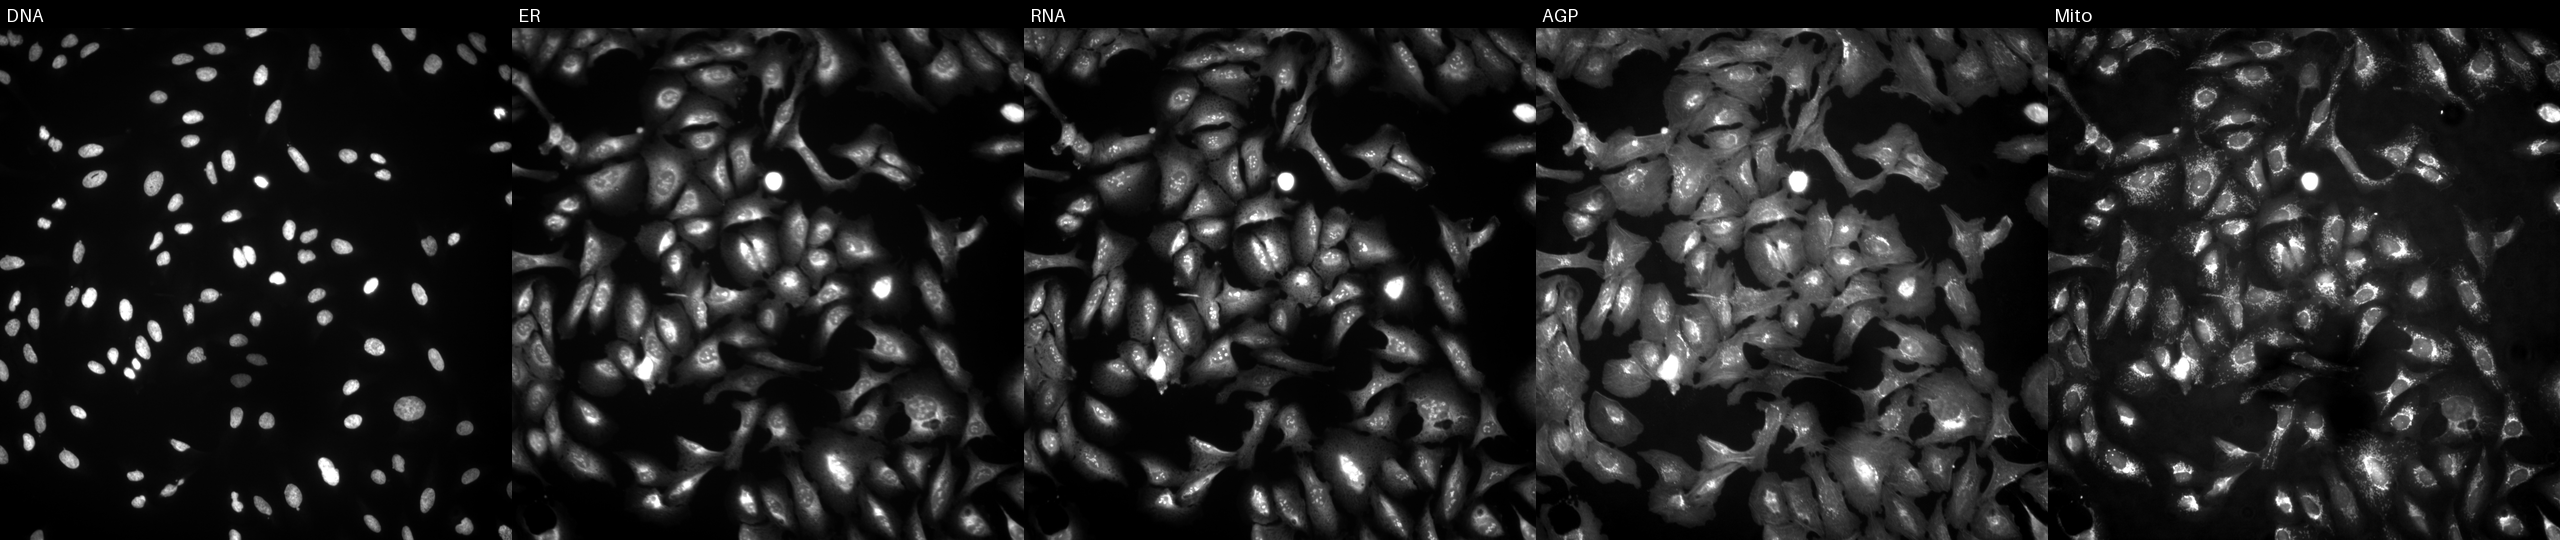
Five-channel Cell Painting image of U2OS cells with CDR2 overexpressed (ORF) (JUMP id JCP2022_910000). Channels (left→right): DNA (nuclei); ER (endoplasmic reticulum); RNA (nucleoli and cytoplasmic RNA); AGP (actin cytoskeleton, Golgi, and plasma membrane); Mito (mitochondria).